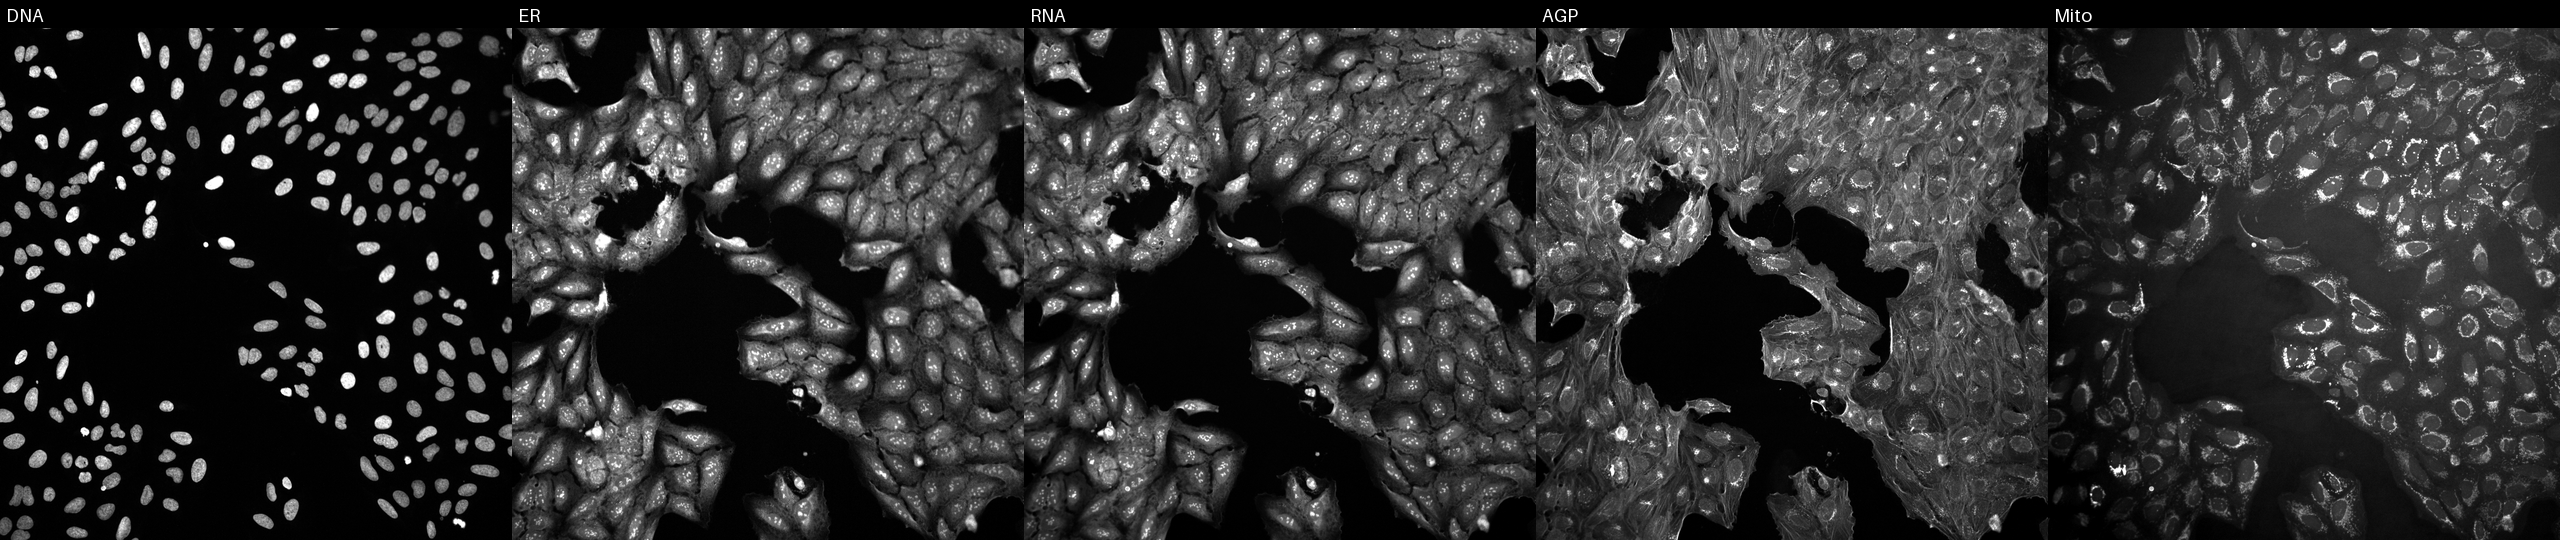
This image strip shows the five Cell Painting channels for a single field of U2OS cells untreated (empty-well control). The five panels, left to right, show Hoechst 33342, concanavalin A, SYTO 14, phalloidin and WGA, MitoTracker.